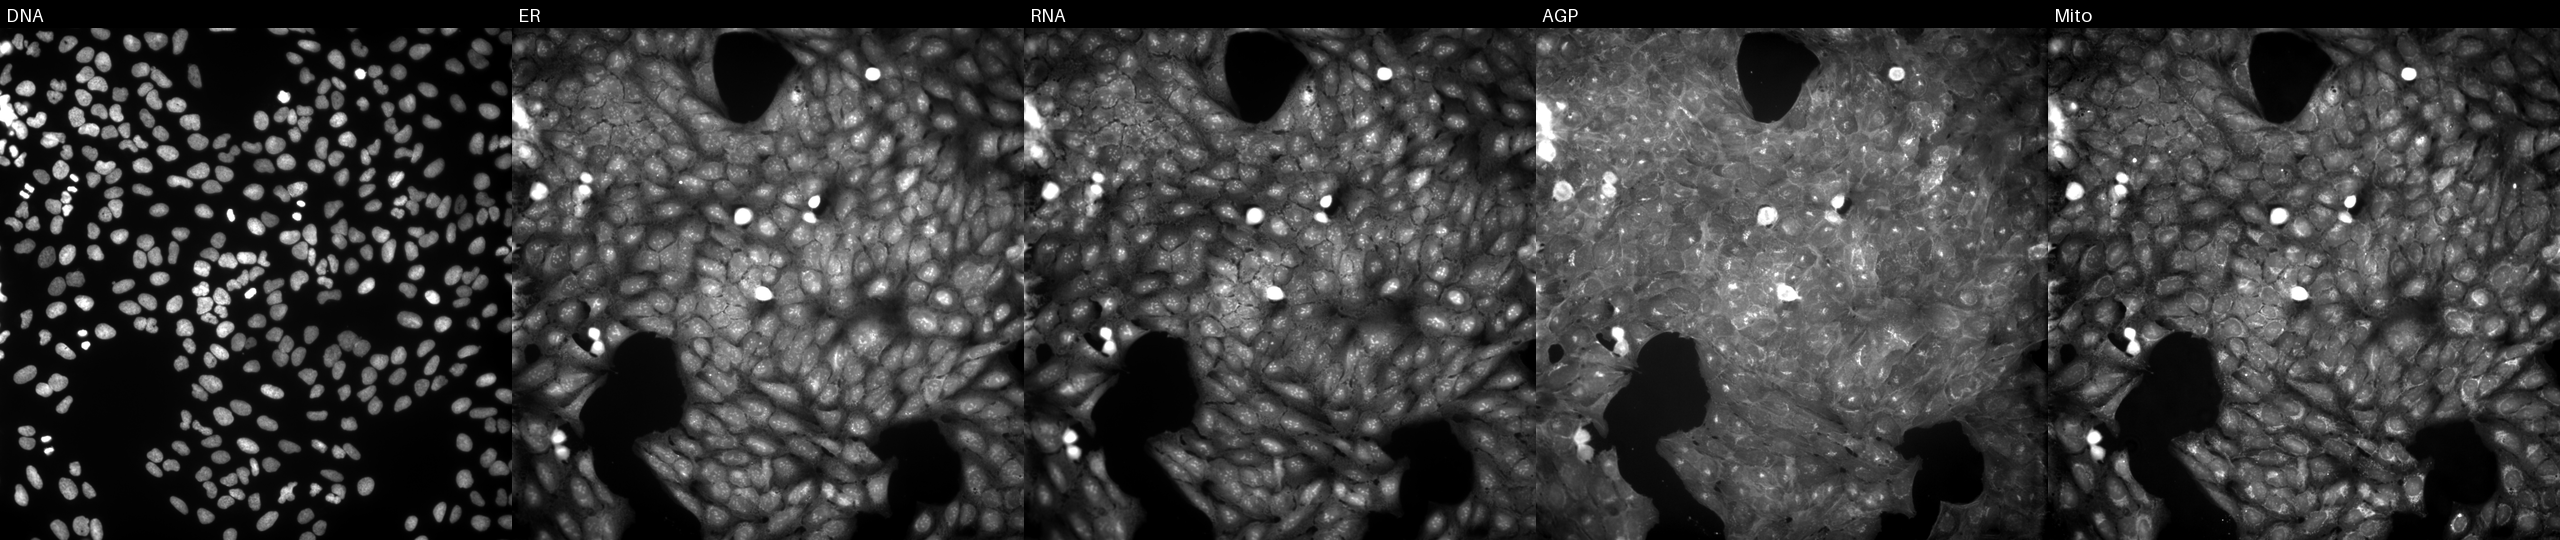
JUMP Cell Painting — COMPOUND plate. U2OS cells exposed to the positive-control compound dexamethasone. From left to right: DNA (nuclei); ER (endoplasmic reticulum); RNA (nucleoli and cytoplasmic RNA); AGP (actin cytoskeleton, Golgi, and plasma membrane); Mito (mitochondria). Source 9, plate GR00003382, well S24.